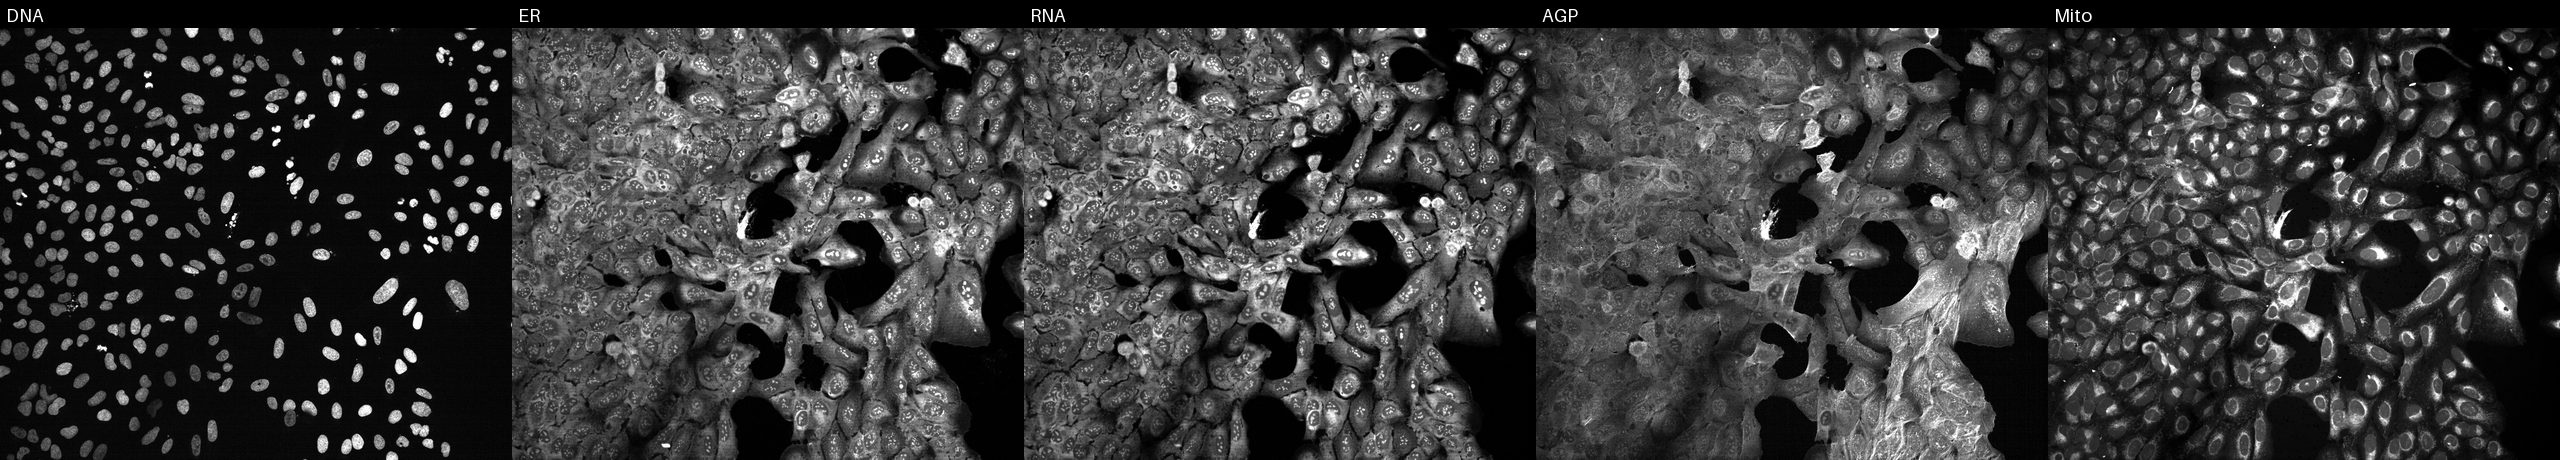
JUMP Cell Painting — CRISPR plate. U2OS cells CRISPR-edited to disrupt CS. From left to right: DNA, ER, RNA, AGP, and Mito.